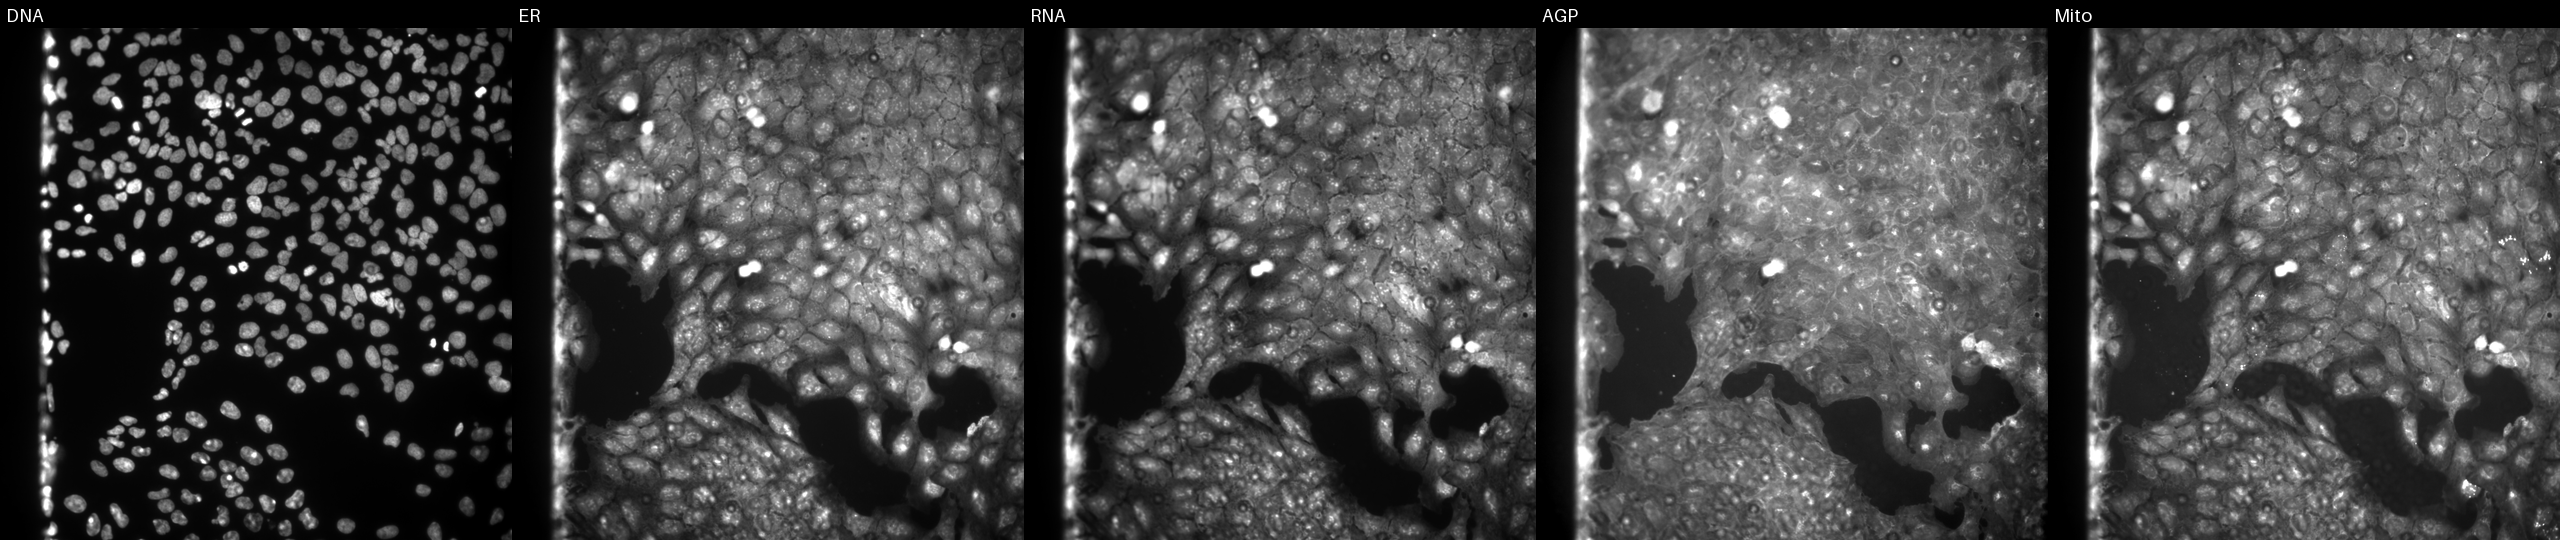
Channels (left→right): Hoechst 33342, concanavalin A, SYTO 14, phalloidin and WGA, MitoTracker. U2OS osteosarcoma cells exposed to DMSO alone as a negative control. Cell Painting assay, JUMP-CP dataset. Source 9, plate GR00003382, well E02.